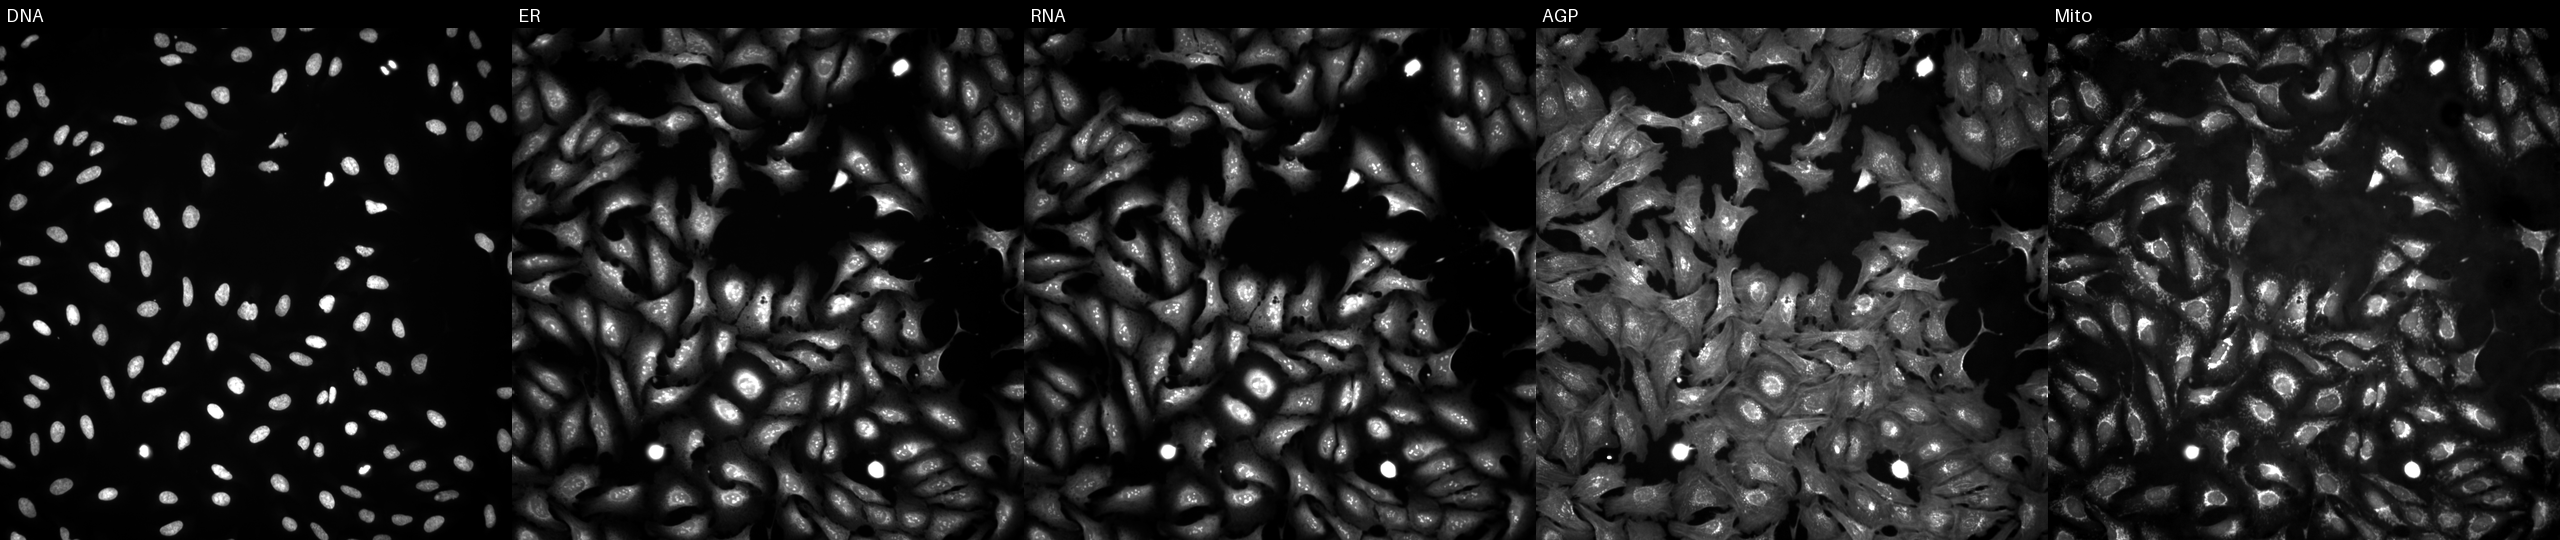
From left to right: Hoechst 33342, concanavalin A, SYTO 14, phalloidin and WGA, MitoTracker. U2OS osteosarcoma cells transduced with an ORF construct for PHKB (JUMP id JCP2022_913780). Cell Painting assay, JUMP-CP dataset.